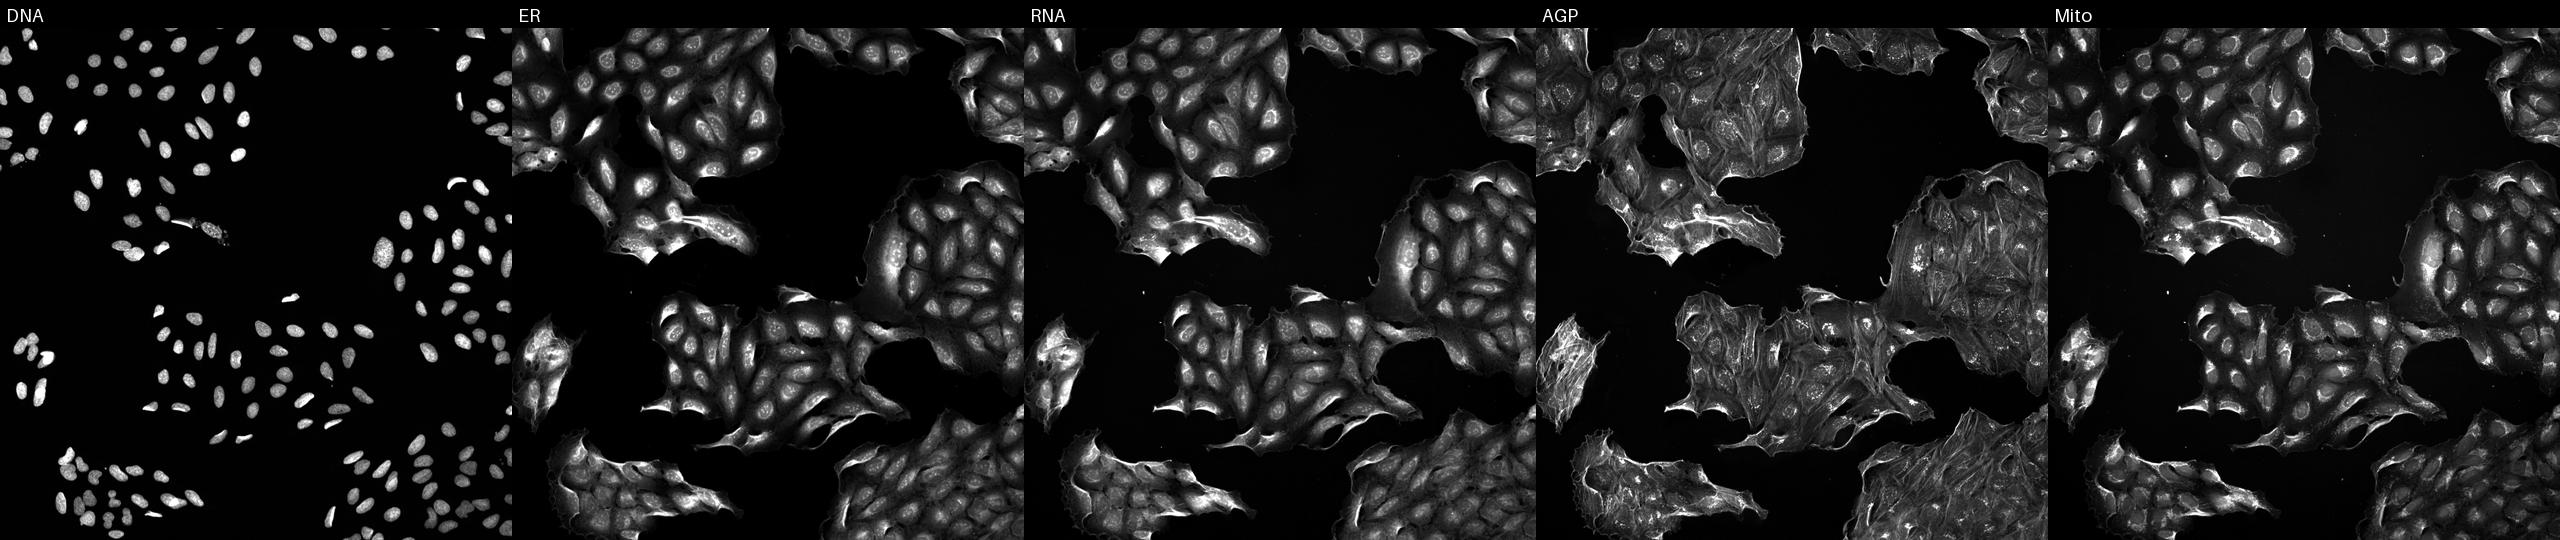
JUMP Cell Painting — COMPOUND plate. U2OS cells treated with aloxistatin (positive-control compound). The five panels, left to right, show Hoechst 33342, concanavalin A, SYTO 14, phalloidin and WGA, MitoTracker. Source 5, plate APTJUM105, well A01.